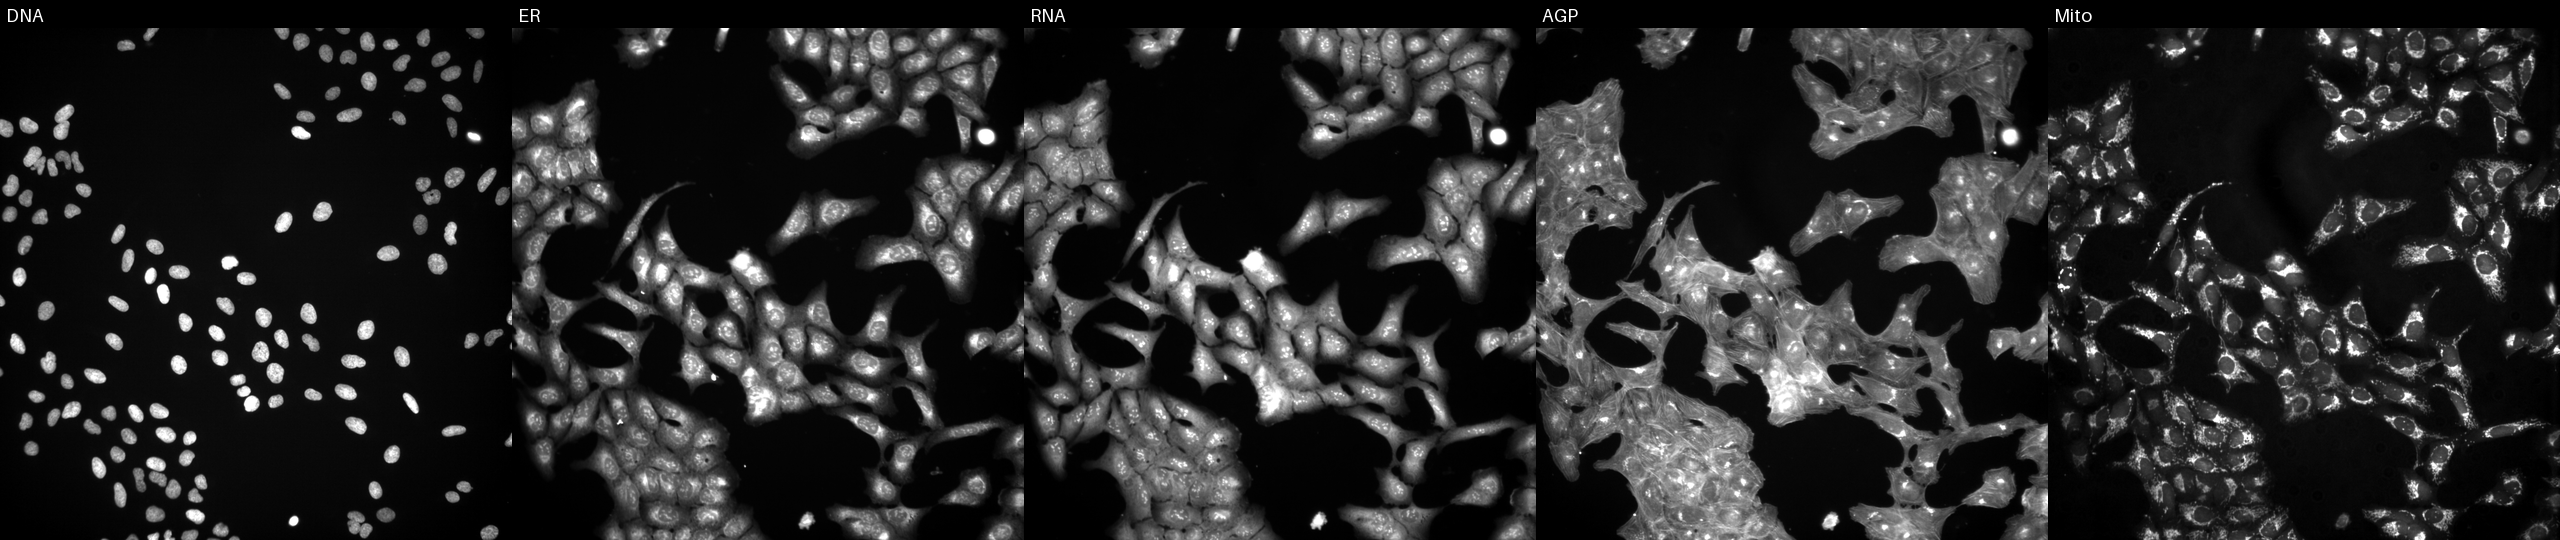
U2OS cells, Cell Painting assay, treated with a small-molecule compound [SMILES: CCCCCCCN(CC)CCCC(O)c1ccc(NS(C)(=O)=O)cc1] (JUMP id JCP2022_002206). The five panels, left to right, show Hoechst 33342, concanavalin A, SYTO 14, phalloidin and WGA, MitoTracker. Each panel is percentile-stretched 16-bit fluorescence.